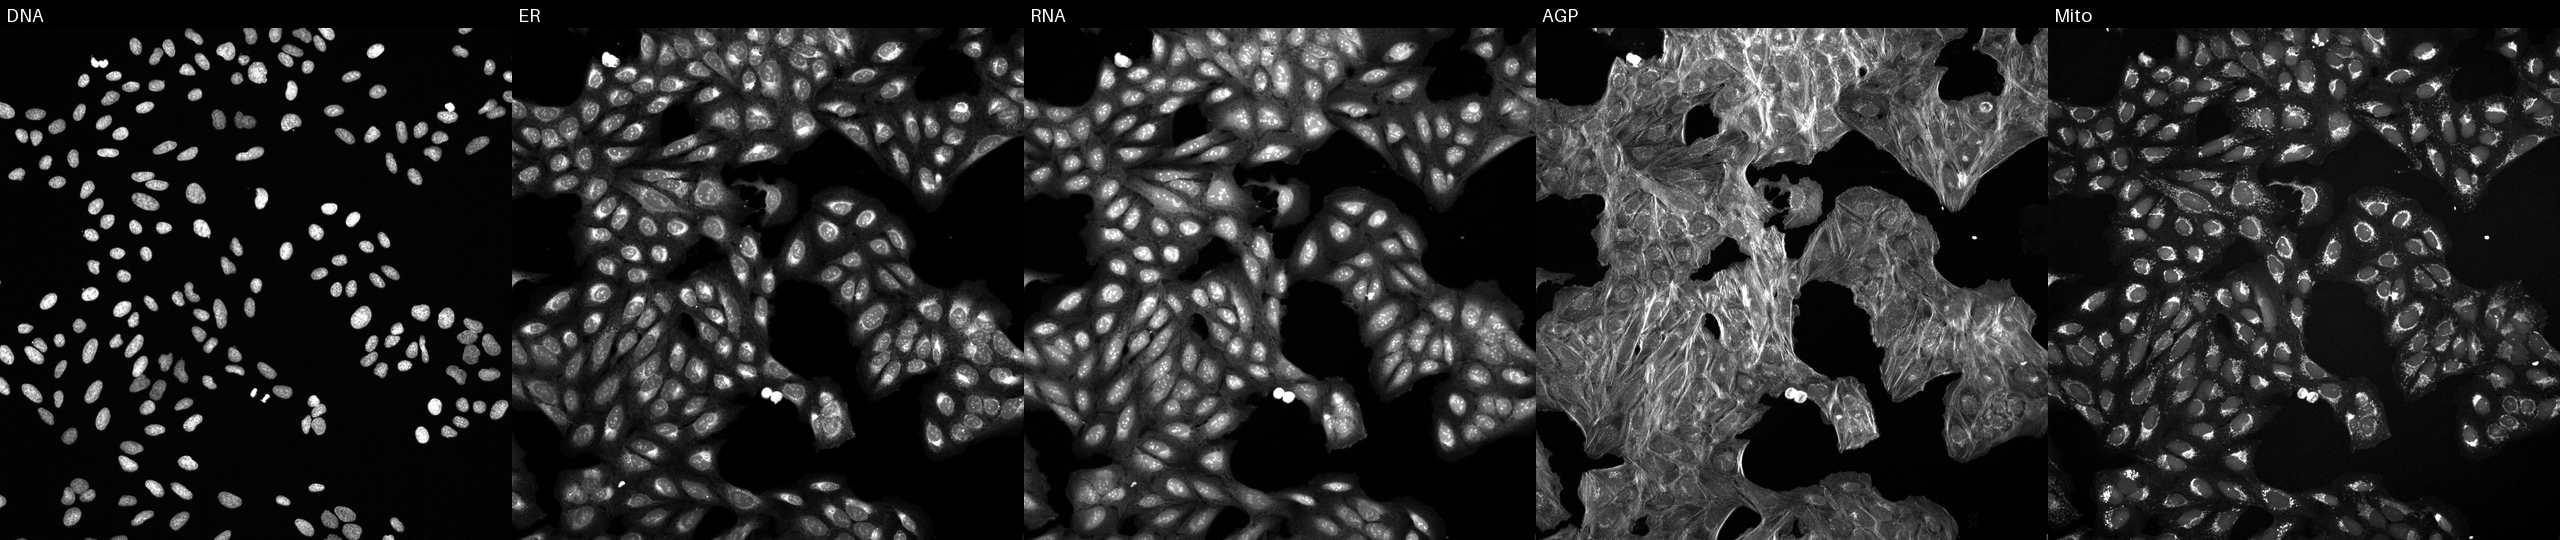
High-content fluorescence microscopy (Cell Painting). Cell line: U2OS. Perturbation: perturbed with a small-molecule compound (InChIKey WULQBUIDTWVOBL-UHFFFAOYSA-N) [SMILES: CC(C)n1ncc2c(C(=O)Nc3cccc(N4CCCC4=O)c3)cc(-c3ccco3)nc21] (JUMP id JCP2022_101283). From left to right: DNA, ER, RNA, AGP, and Mito.